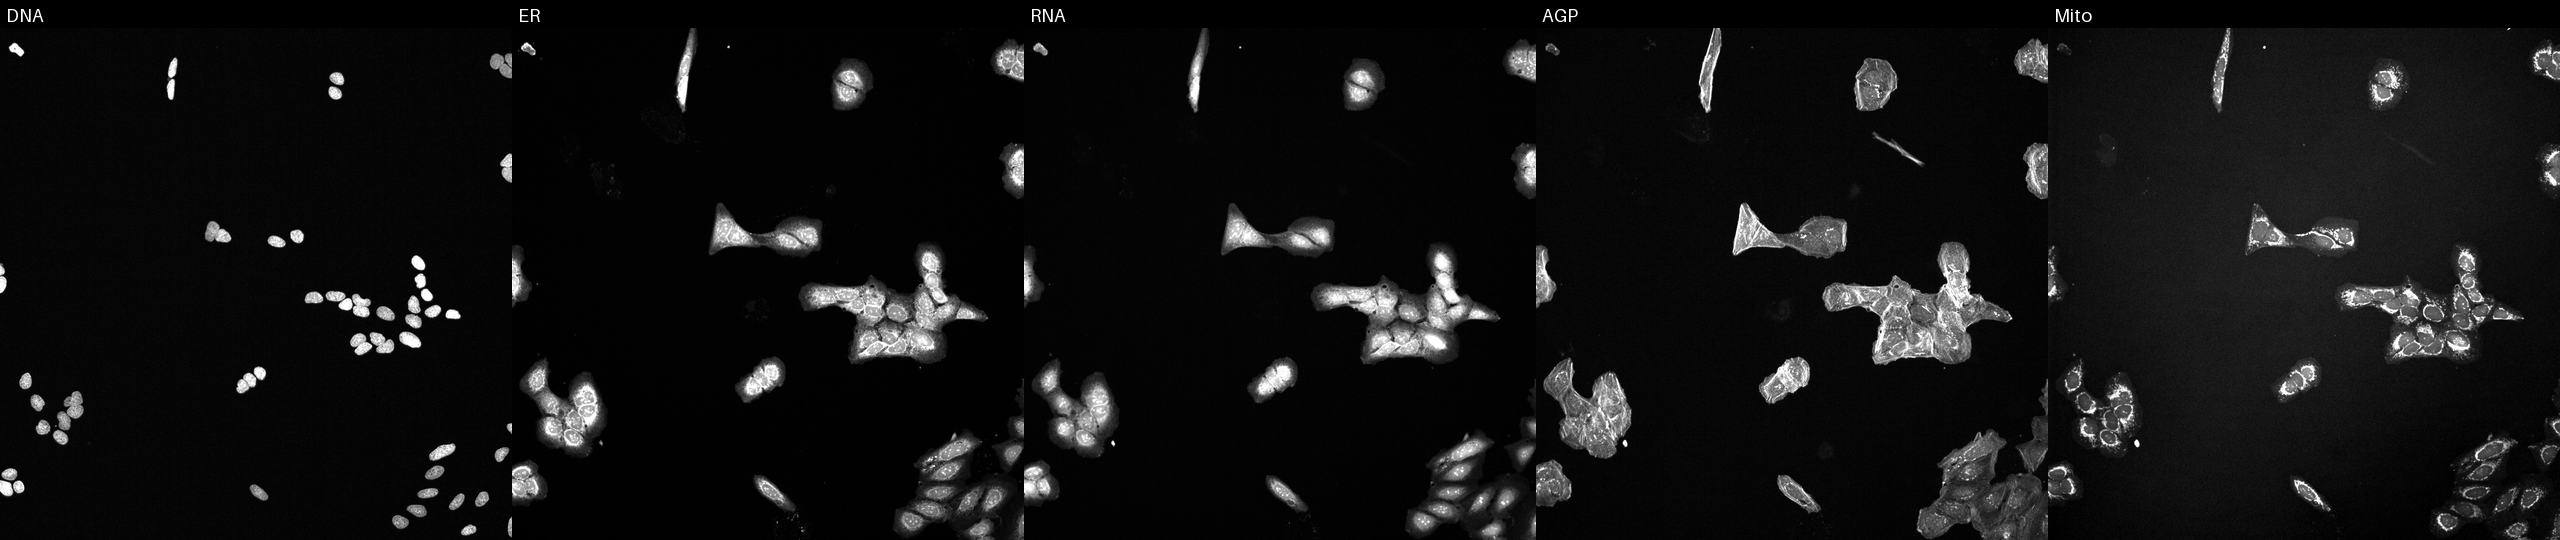
From left to right: DNA, ER, RNA, AGP, and Mito. U2OS osteosarcoma cells perturbed with a small-molecule compound (InChIKey NVRXTLZYXZNATH-UHFFFAOYSA-N). Cell Painting assay, JUMP-CP dataset. Source 6, plate 110000293081, well B02.